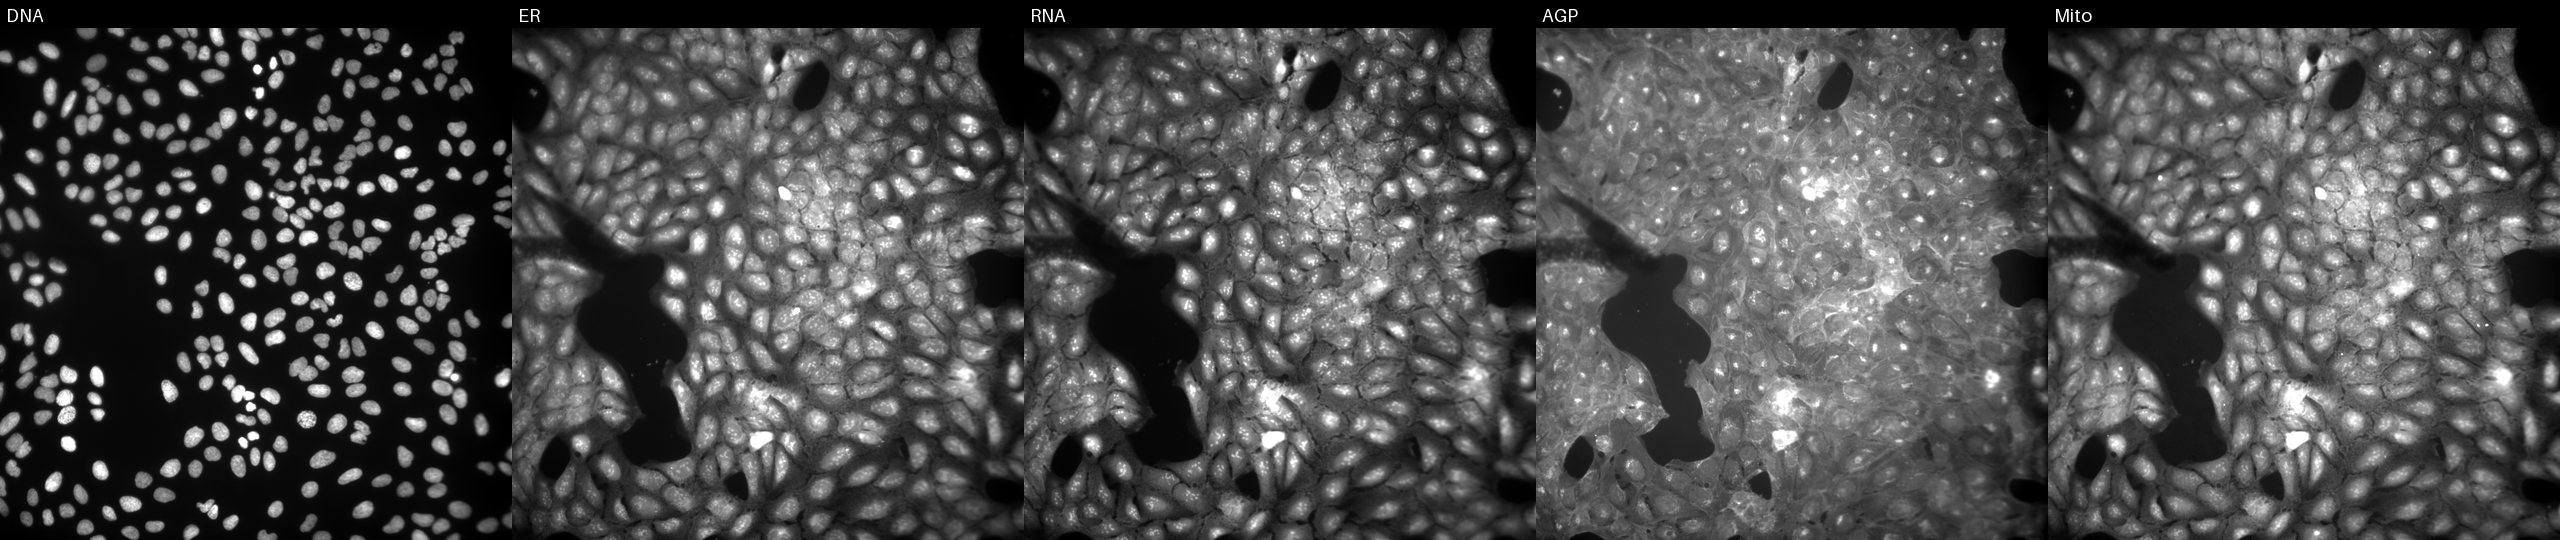
JUMP Cell Painting — COMPOUND plate. U2OS cells exposed to a small-molecule compound. The five panels, left to right, show DNA, ER, RNA, AGP, and Mito. Source 9, plate GR00003381, well U45.